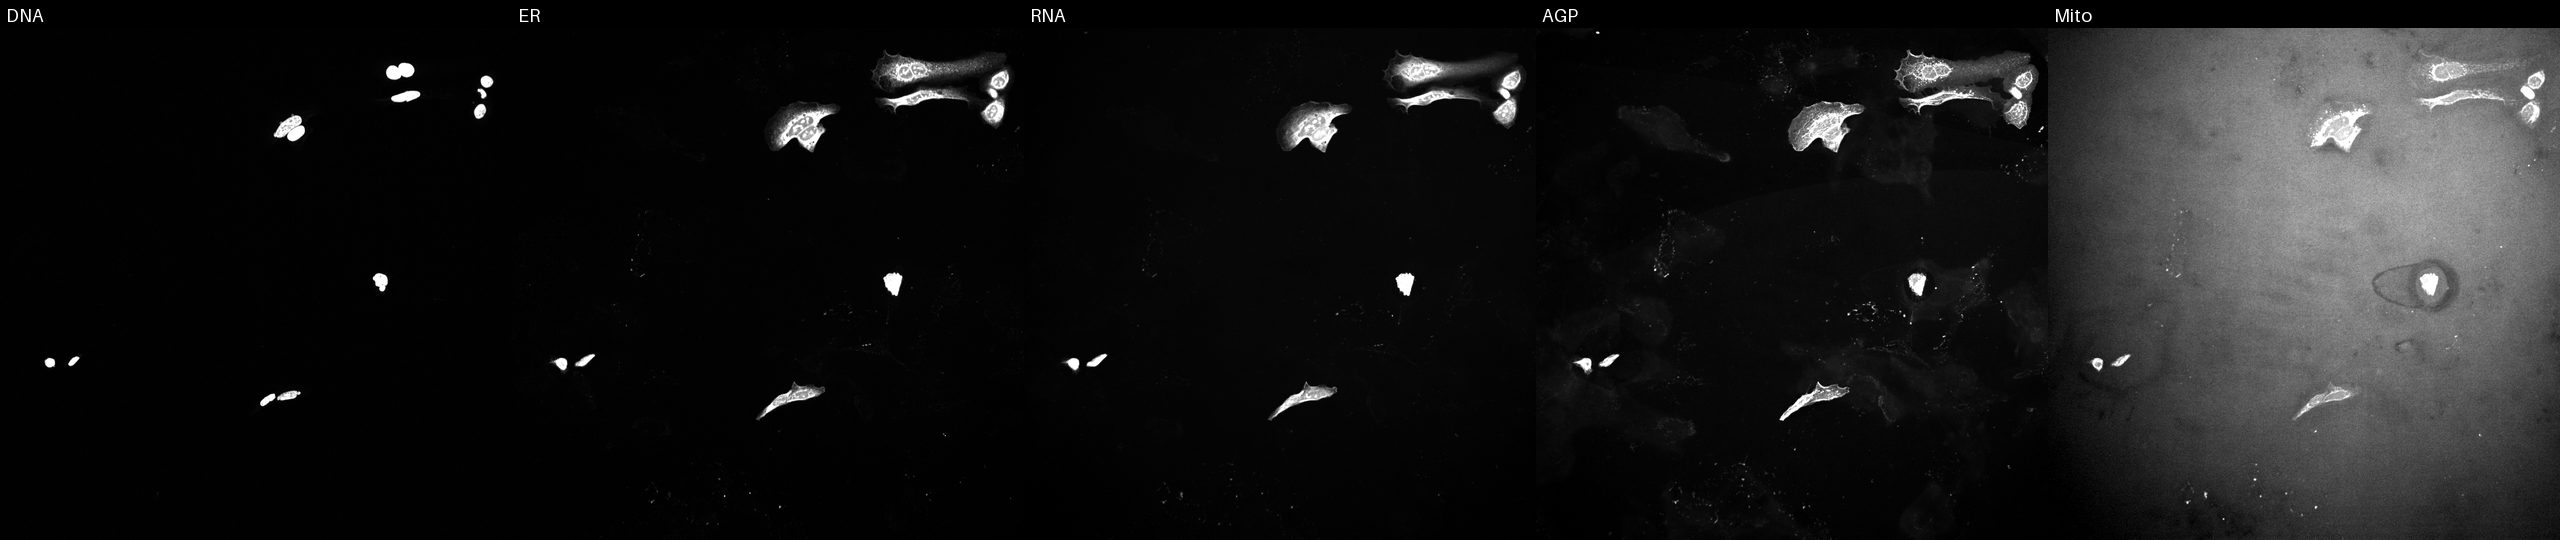
JUMP Cell Painting — TARGET2 plate. U2OS cells exposed to DMSO alone as a negative control. Channels (left→right): Hoechst 33342, concanavalin A, SYTO 14, phalloidin and WGA, MitoTracker.